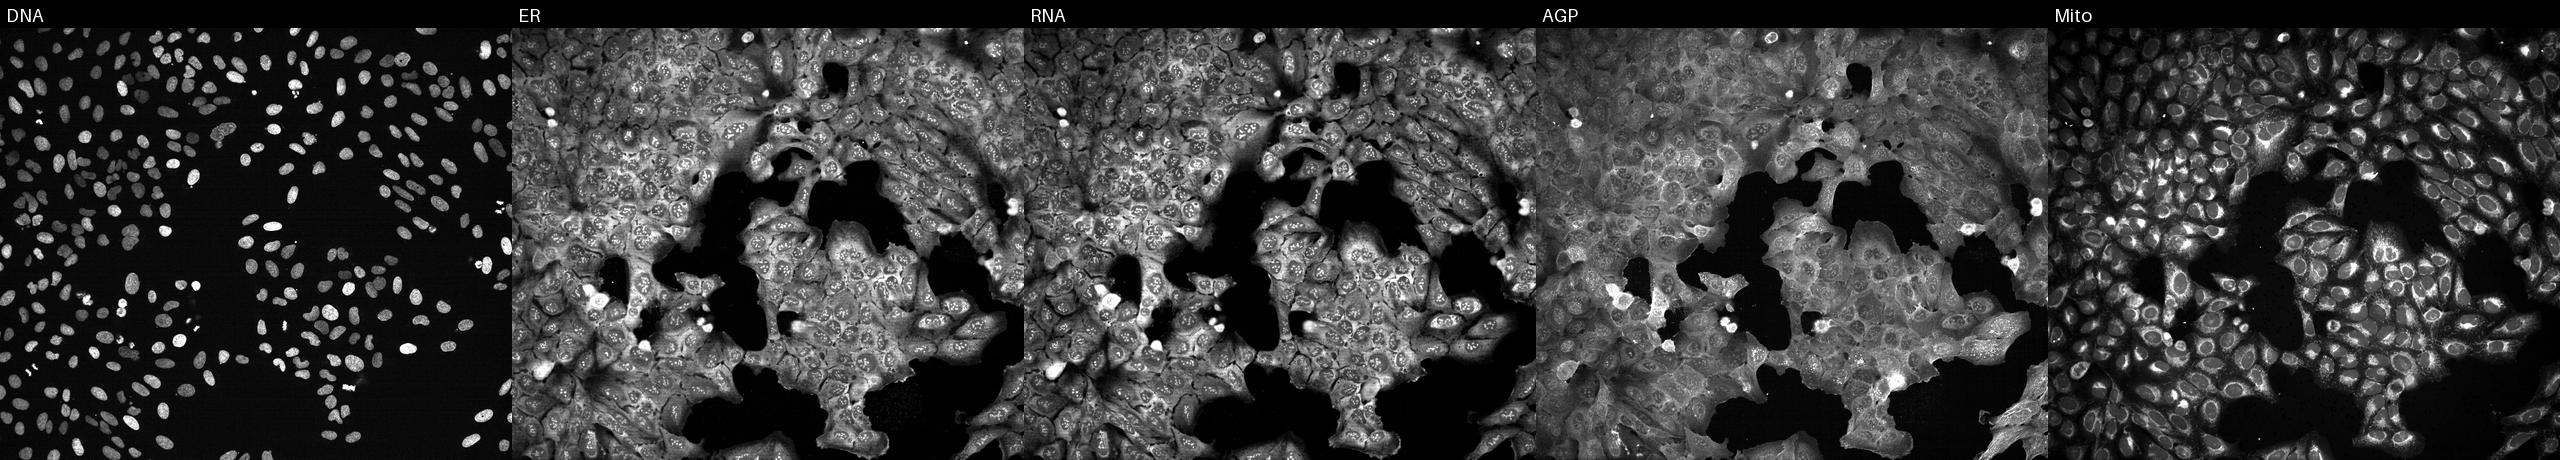
High-content fluorescence microscopy (Cell Painting). Cell line: U2OS. Perturbation: with PROK1 knocked out by CRISPR. From left to right: Hoechst 33342, concanavalin A, SYTO 14, phalloidin and WGA, MitoTracker.